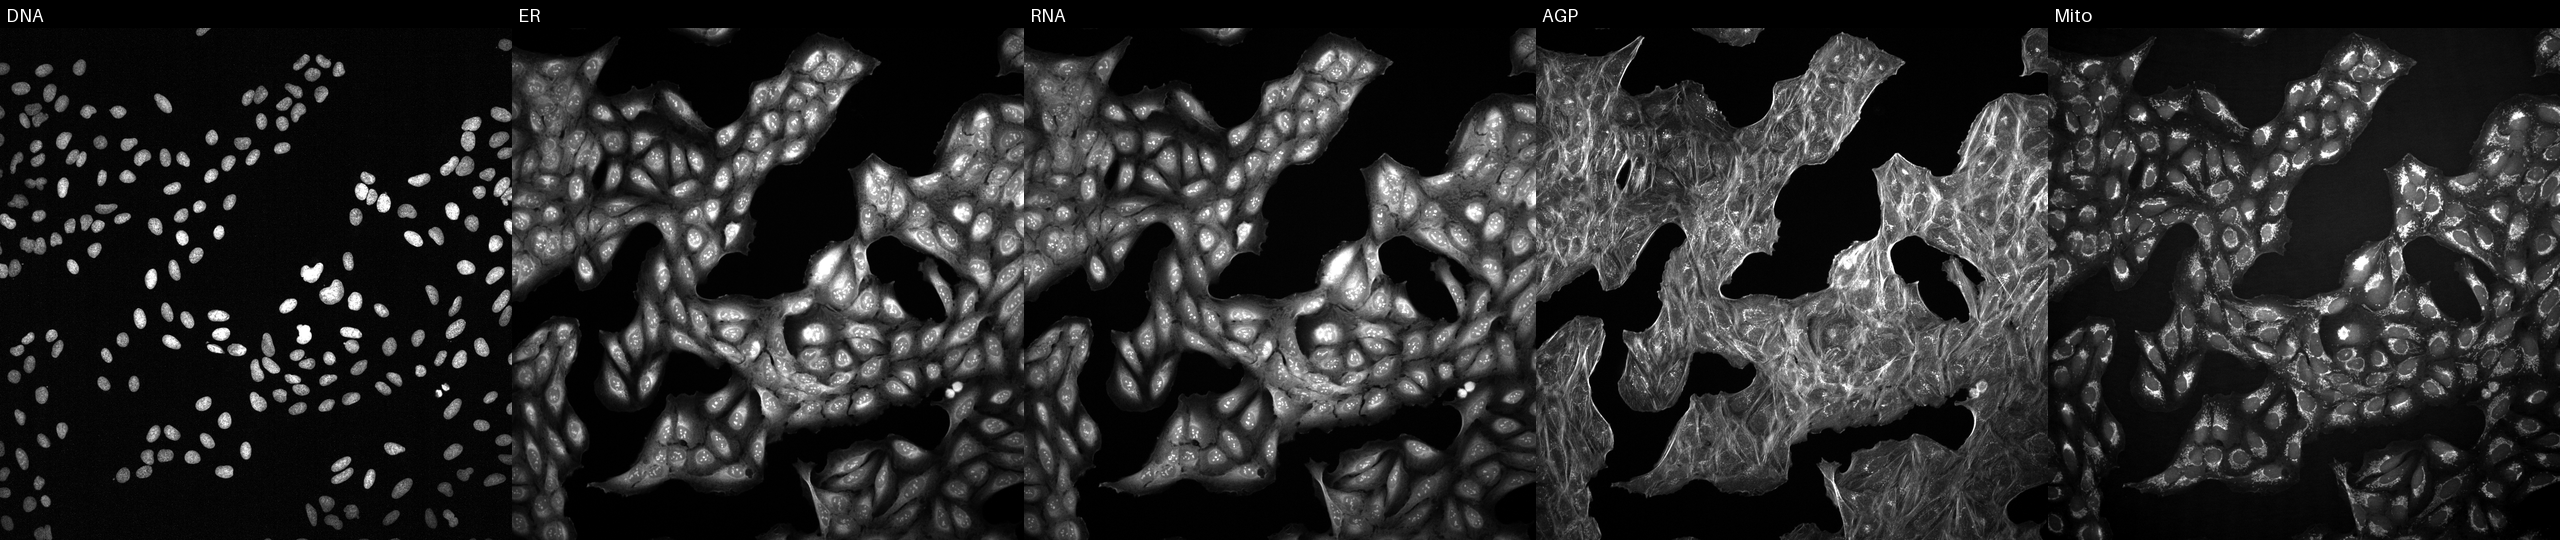
JUMP Cell Painting — TARGET2 plate. U2OS cells treated with a small-molecule compound (JUMP id JCP2022_050162). From left to right: DNA, ER, RNA, AGP, and Mito.